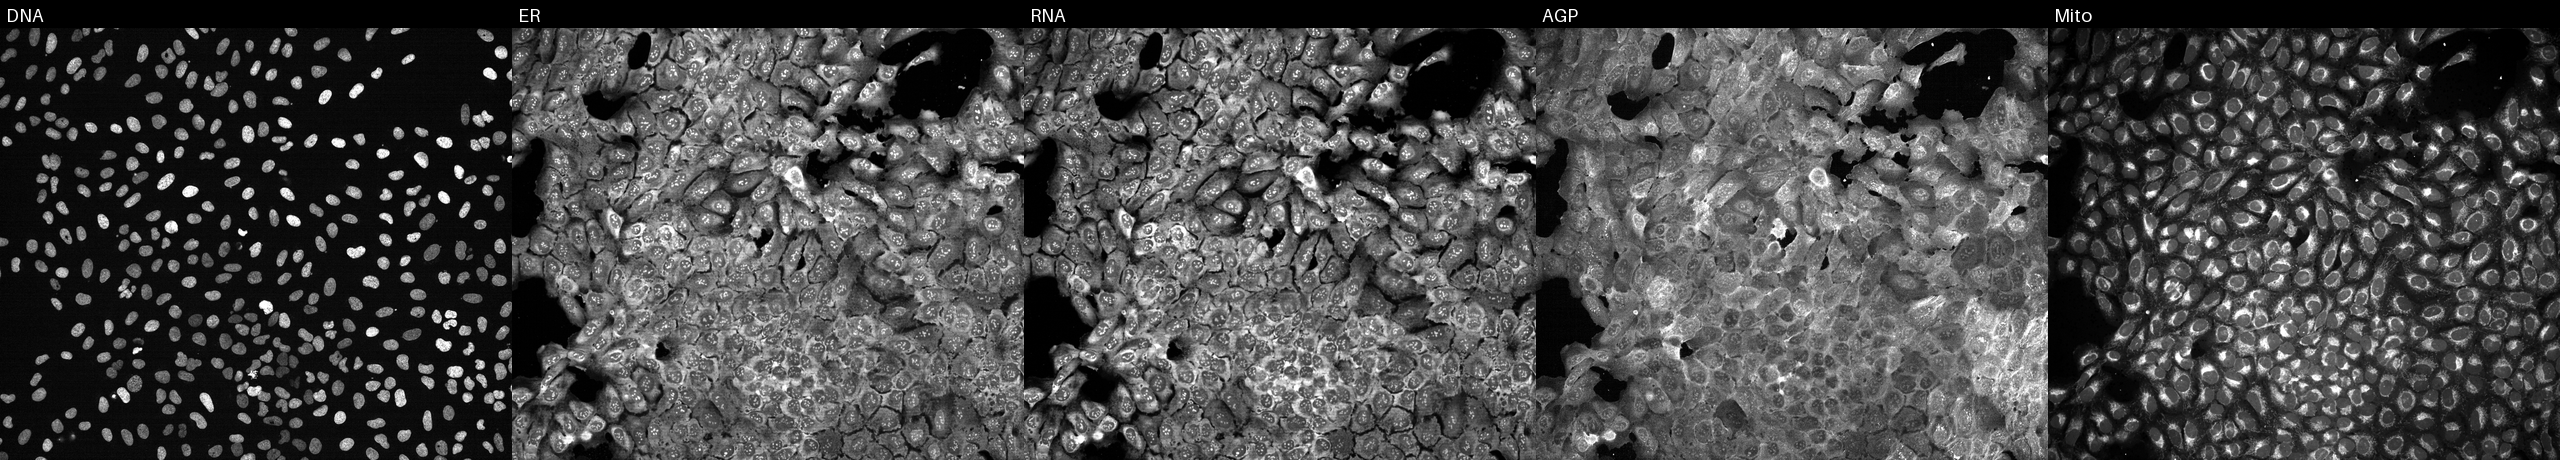
High-content fluorescence microscopy (Cell Painting). Cell line: U2OS. Perturbation: CRISPR-edited to disrupt GJC1. From left to right: DNA (nuclei); ER (endoplasmic reticulum); RNA (nucleoli and cytoplasmic RNA); AGP (actin cytoskeleton, Golgi, and plasma membrane); Mito (mitochondria).